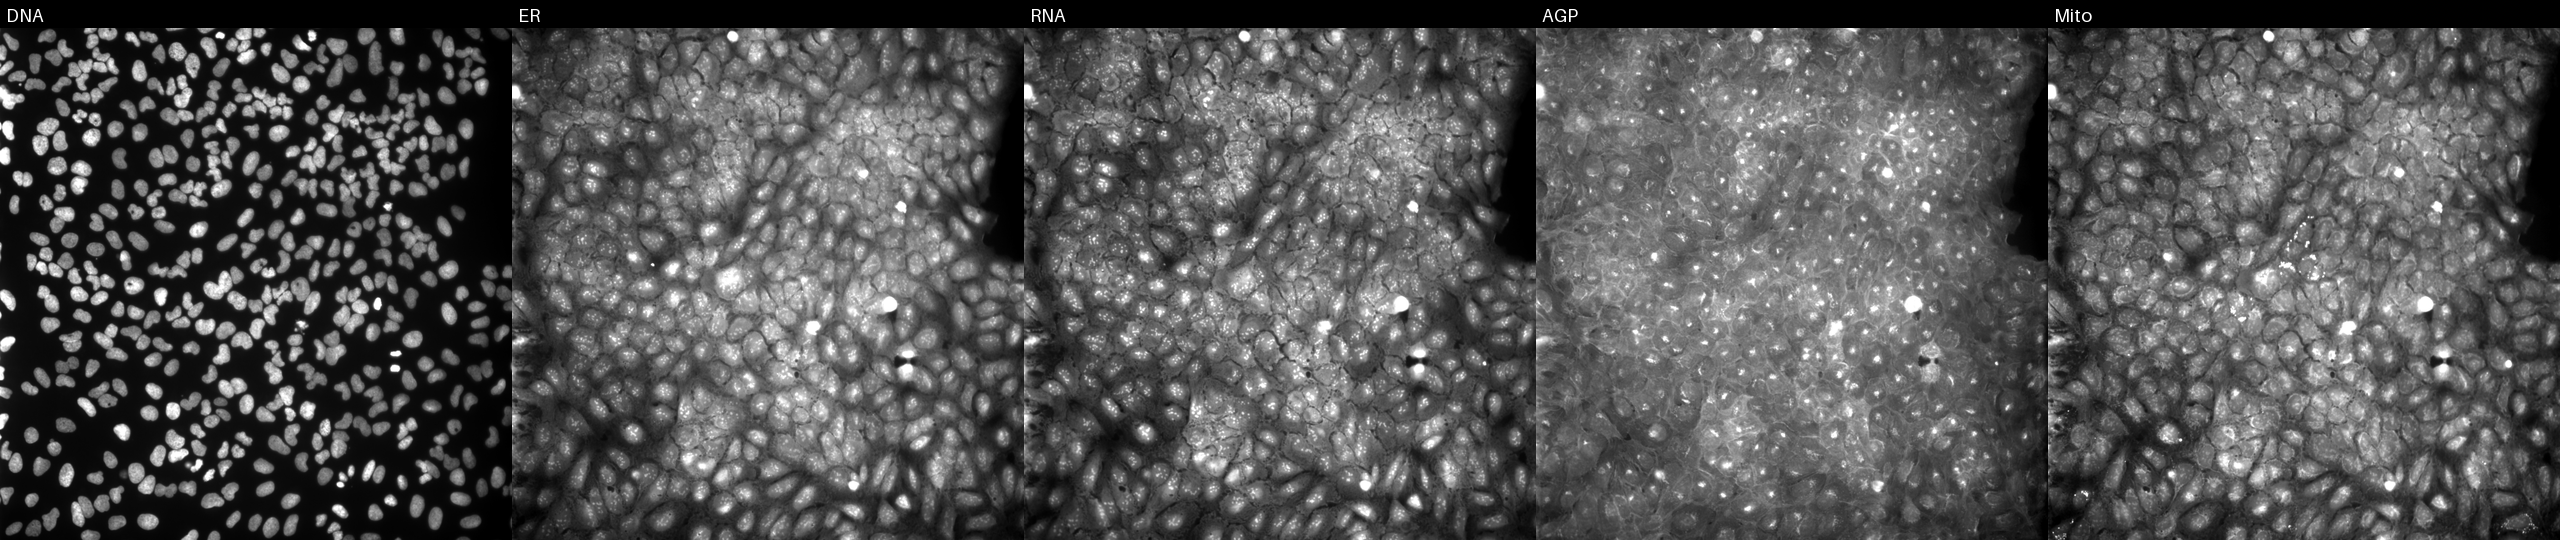
High-content fluorescence microscopy (Cell Painting). Cell line: U2OS. Perturbation: exposed to a small-molecule compound (InChIKey QKVXSTSTVAUWHC-UHFFFAOYSA-N) [SMILES: COC(=O)c1ccc(-n2c(O)cc(NCc3ccccc3)c2O)cc1] (JUMP id JCP2022_074101). Channels (left→right): DNA (nuclei); ER (endoplasmic reticulum); RNA (nucleoli and cytoplasmic RNA); AGP (actin cytoskeleton, Golgi, and plasma membrane); Mito (mitochondria). Source 9, plate GR00003382, well N19.